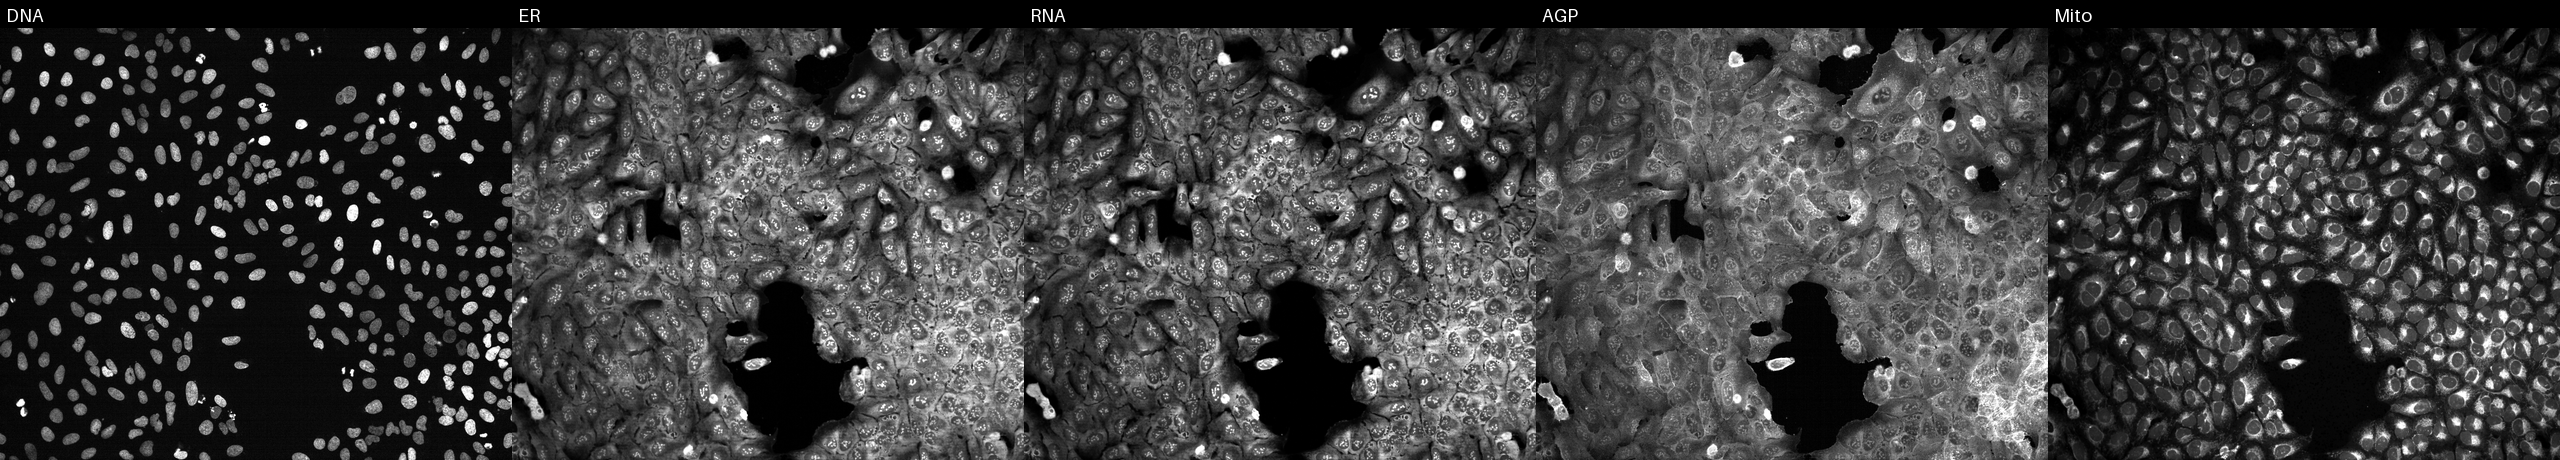
JUMP Cell Painting — CRISPR plate. U2OS cells CRISPR-edited to disrupt SAT2 (JUMP id JCP2022_806182). From left to right: DNA (nuclei); ER (endoplasmic reticulum); RNA (nucleoli and cytoplasmic RNA); AGP (actin cytoskeleton, Golgi, and plasma membrane); Mito (mitochondria). Source 13, plate CP-CC9-R3-02, well D13.